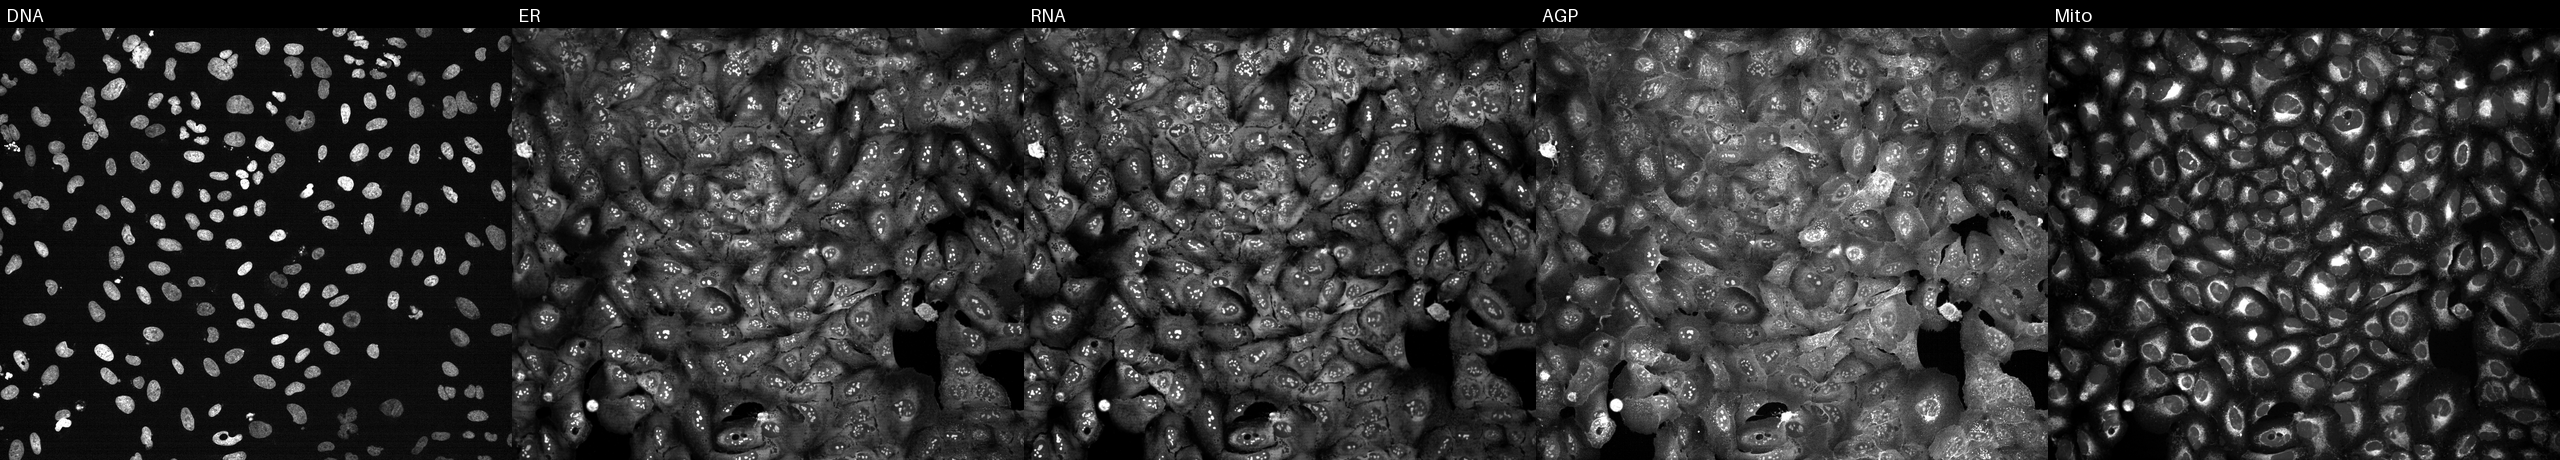
U2OS cells, Cell Painting assay, CRISPR-edited to disrupt DDB1 (JUMP id JCP2022_801708). Panels show, left to right, DNA, ER, RNA, AGP, and Mito. Each panel is percentile-stretched 16-bit fluorescence.